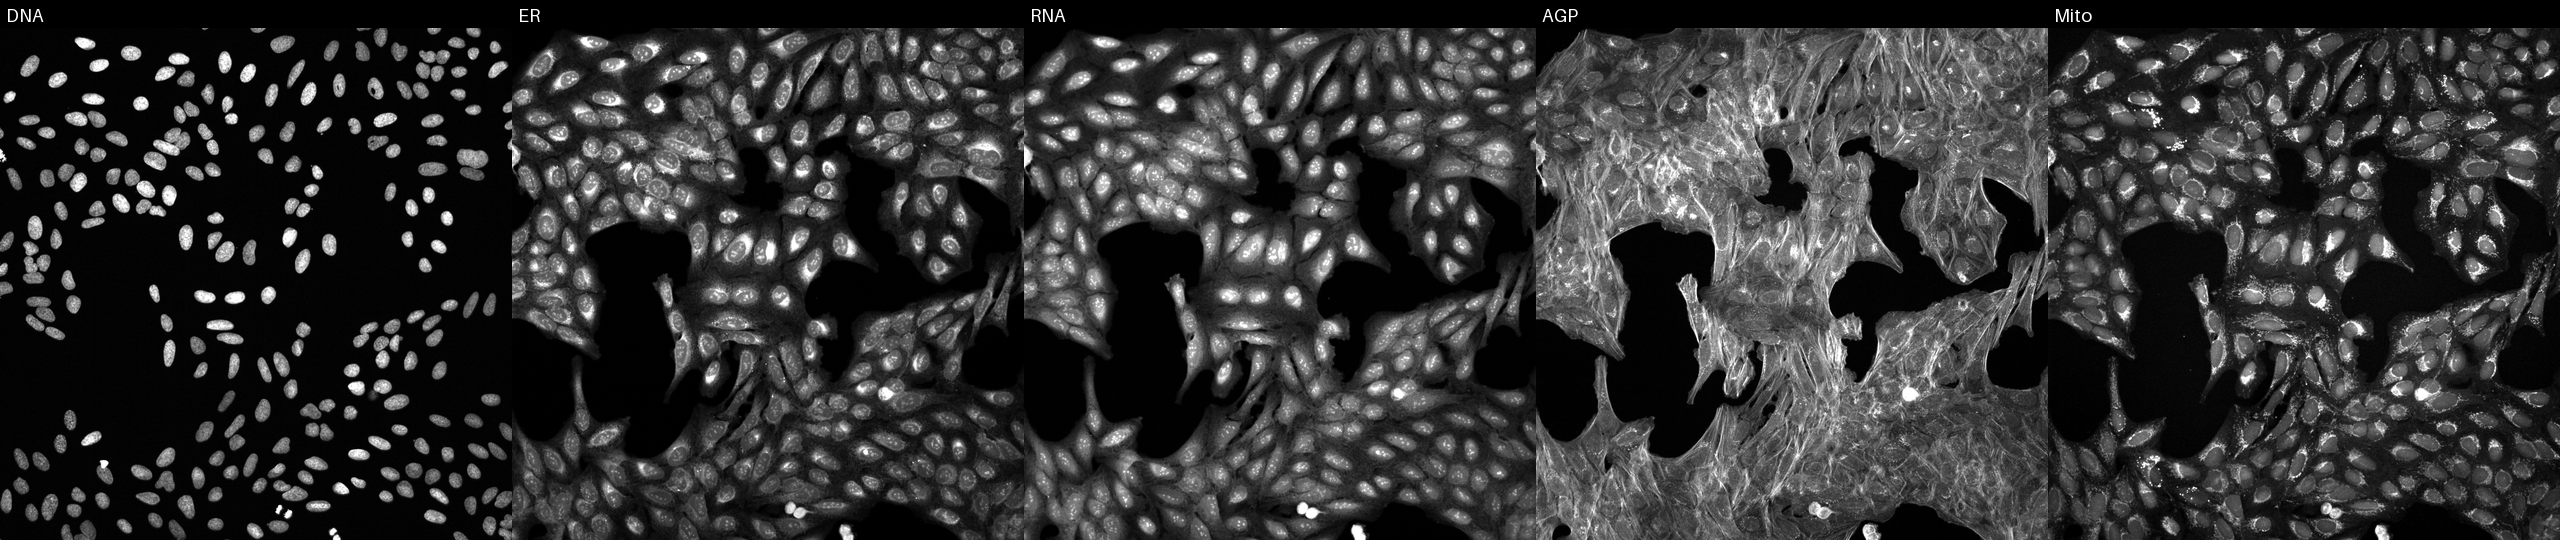
The five panels, left to right, show Hoechst 33342, concanavalin A, SYTO 14, phalloidin and WGA, MitoTracker. U2OS osteosarcoma cells treated with dexamethasone (positive-control compound) (JUMP id JCP2022_025848). Cell Painting assay, JUMP-CP dataset.